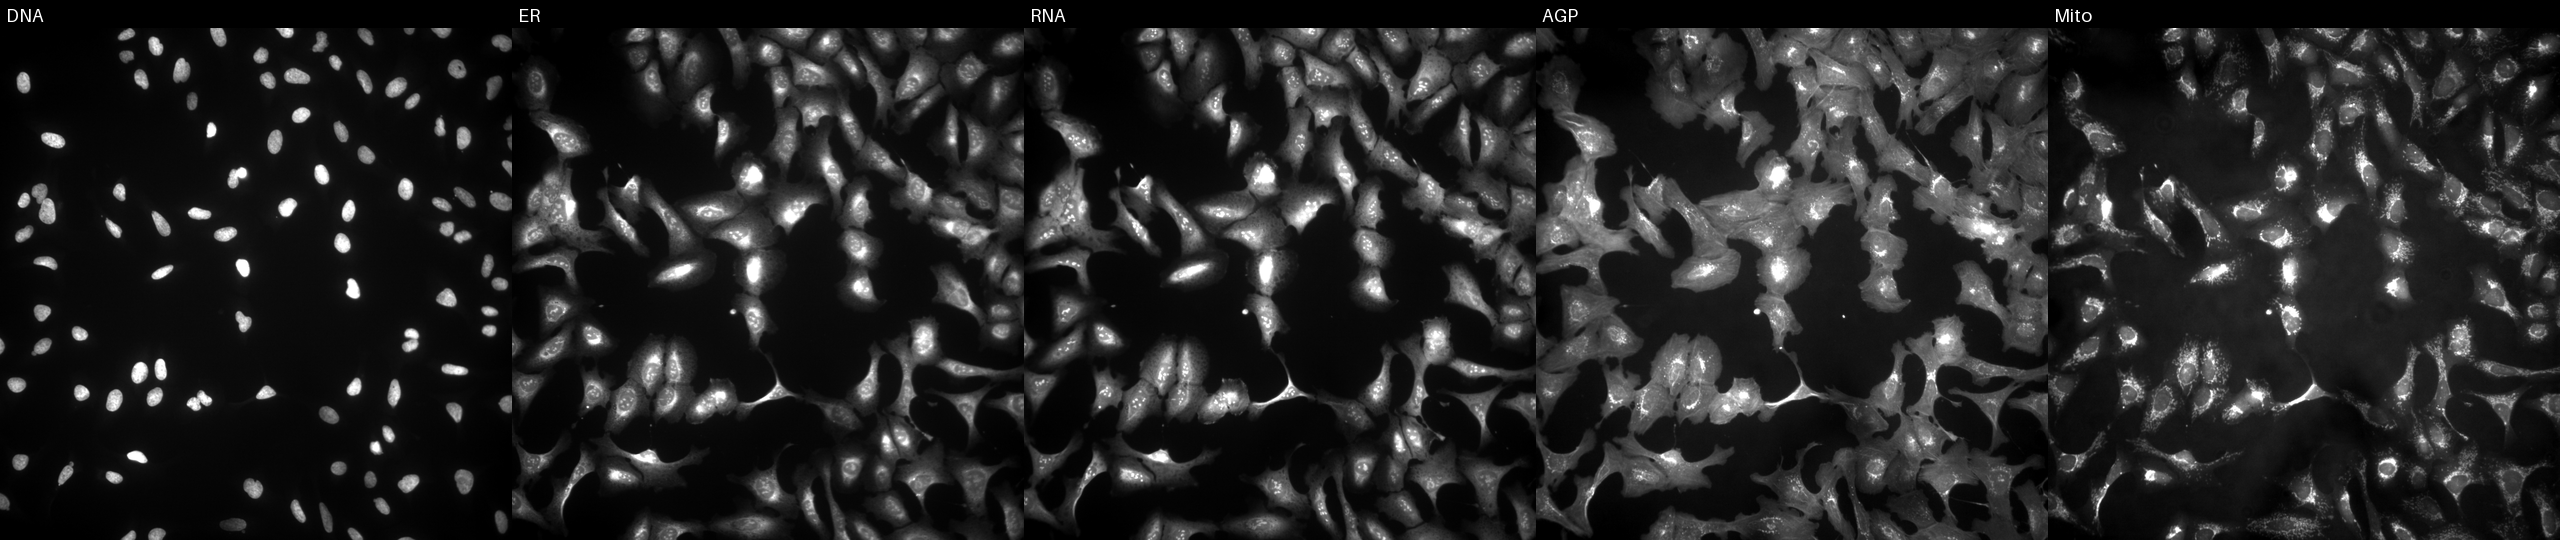
U2OS cells, Cell Painting assay, with POC1B overexpressed (ORF) (JUMP id JCP2022_904998). From left to right: DNA (nuclei); ER (endoplasmic reticulum); RNA (nucleoli and cytoplasmic RNA); AGP (actin cytoskeleton, Golgi, and plasma membrane); Mito (mitochondria). Each panel is percentile-stretched 16-bit fluorescence. Source 4, plate BR00123506, well L23.